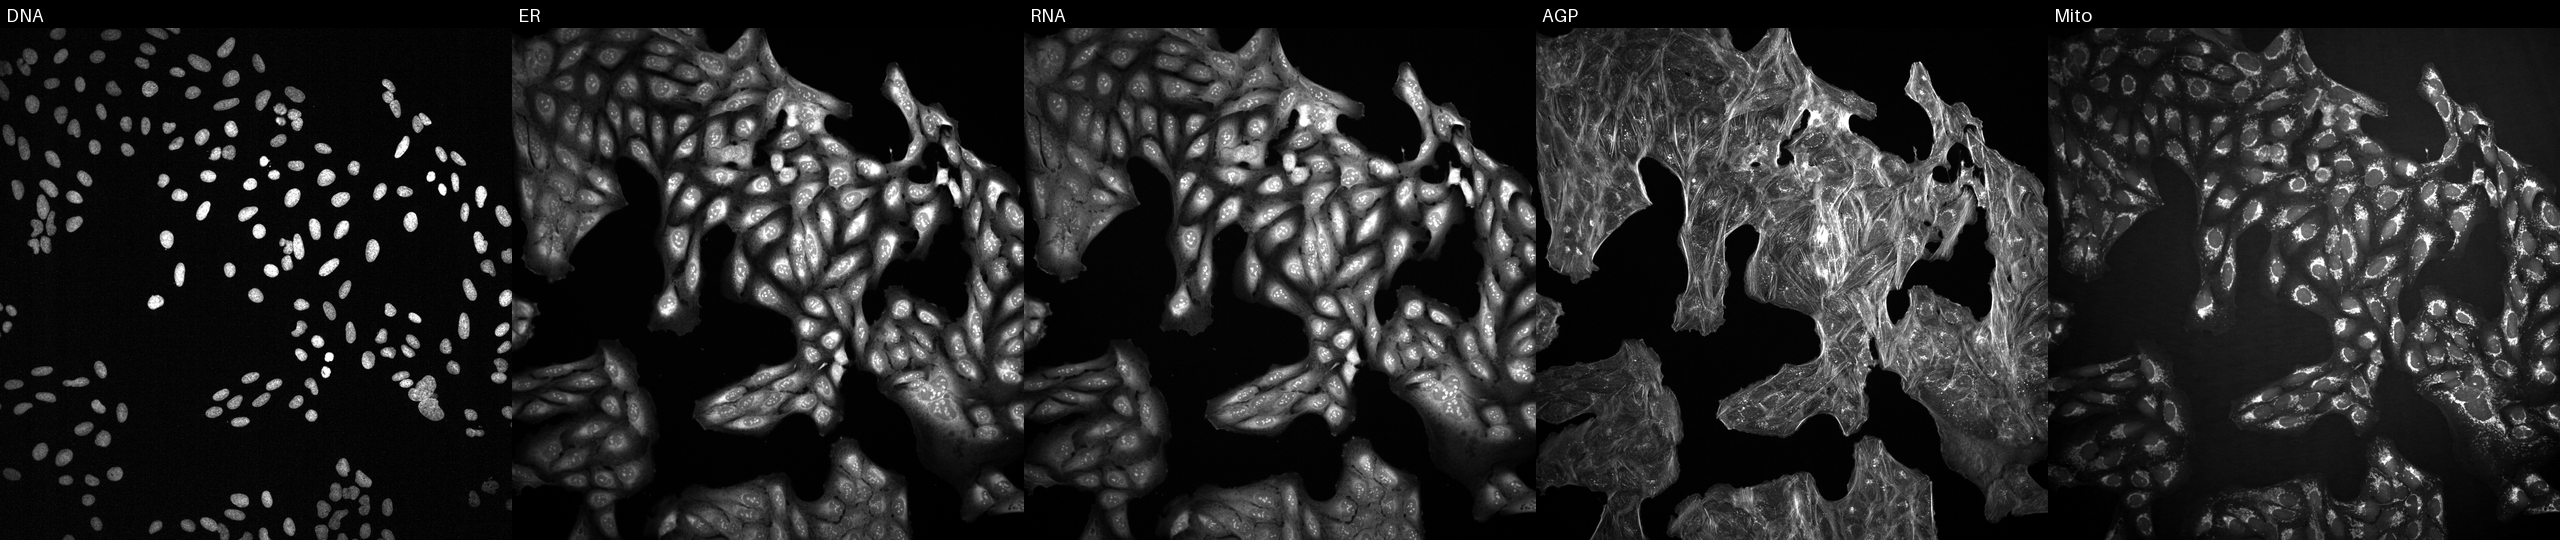
High-content fluorescence microscopy (Cell Painting). Cell line: U2OS. Perturbation: exposed to a small-molecule compound (InChIKey UMUPQWIGCOZEOY-UHFFFAOYSA-N) (JUMP id JCP2022_090205). Panels show, left to right, Hoechst 33342, concanavalin A, SYTO 14, phalloidin and WGA, MitoTracker.